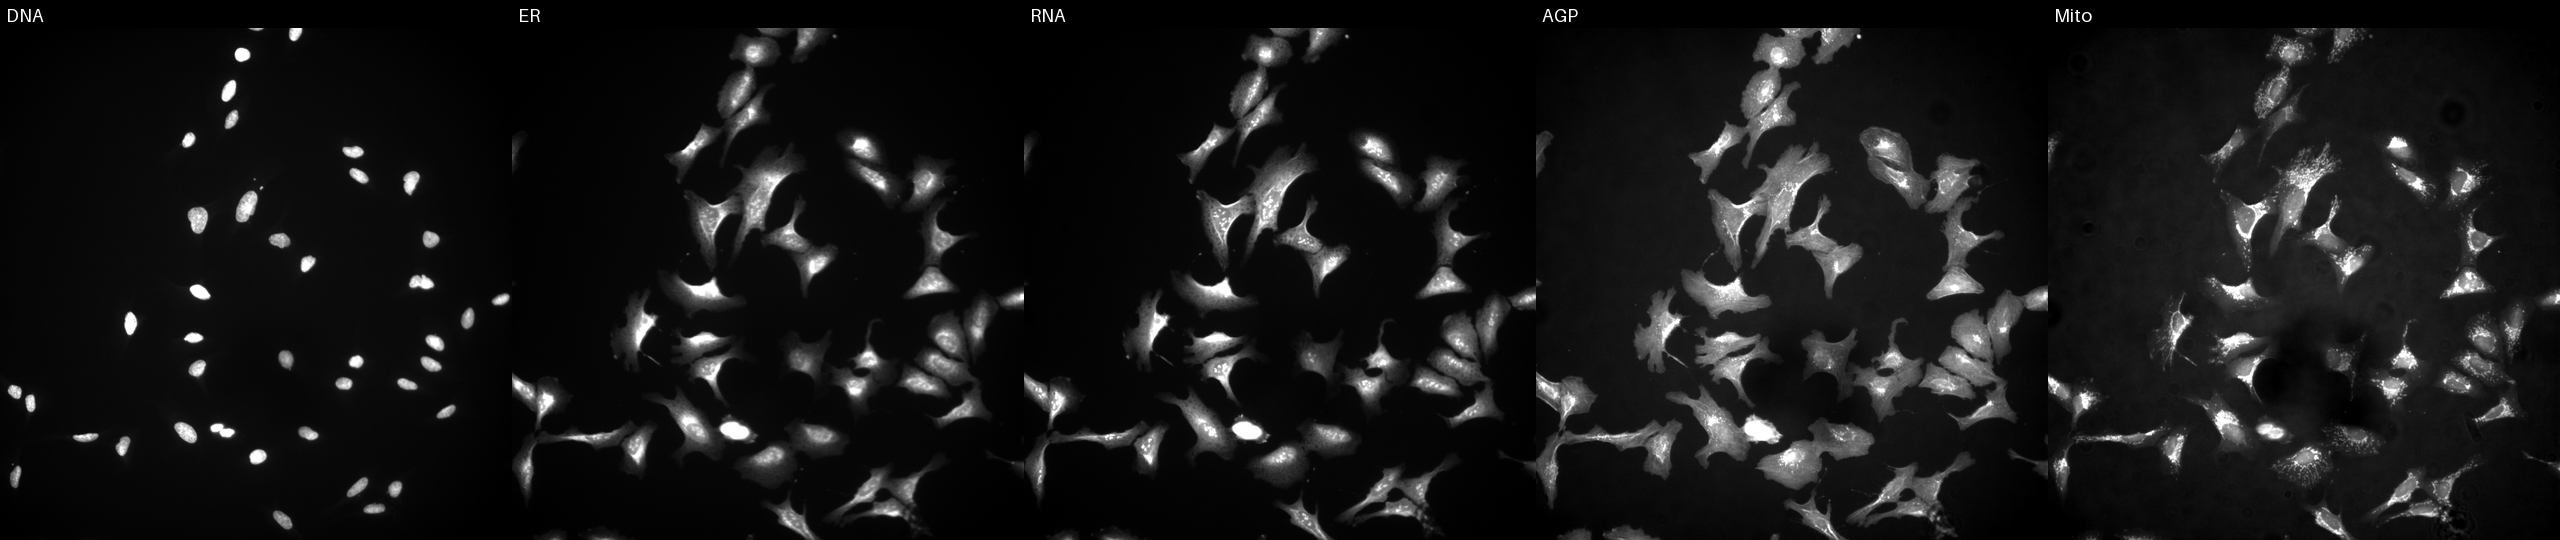
The five panels, left to right, show DNA, ER, RNA, AGP, and Mito. U2OS osteosarcoma cells expressing eGFP (ORF positive control). Cell Painting assay, JUMP-CP dataset.